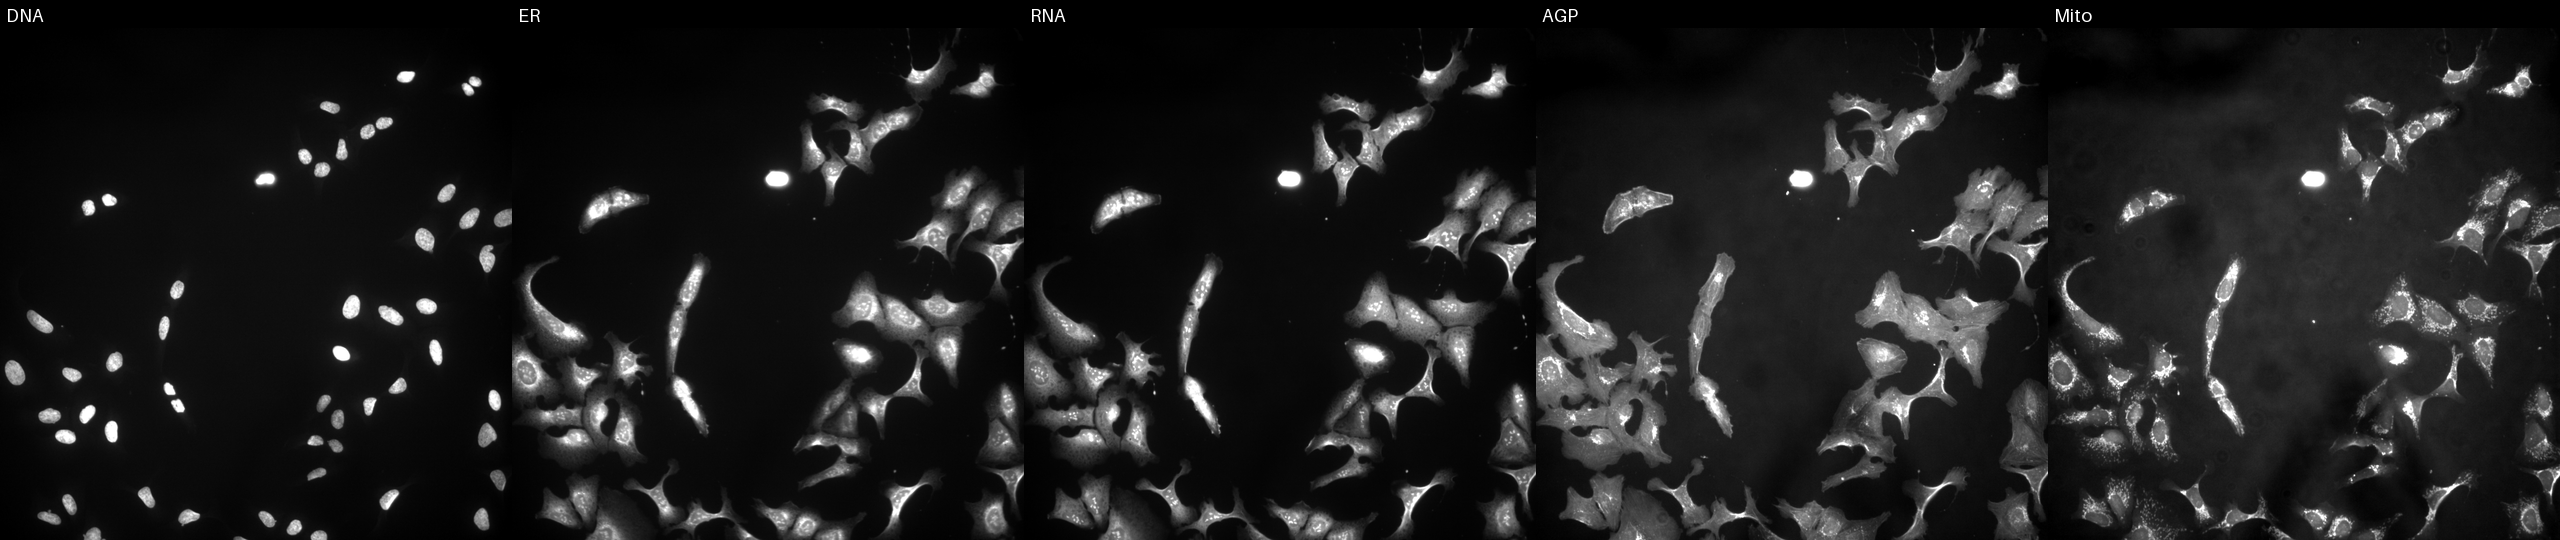
Panels show, left to right, DNA (nuclei); ER (endoplasmic reticulum); RNA (nucleoli and cytoplasmic RNA); AGP (actin cytoskeleton, Golgi, and plasma membrane); Mito (mitochondria). U2OS osteosarcoma cells overexpressing TMPRSS6 via ORF transduction. Cell Painting assay, JUMP-CP dataset. Source 4, plate BR00123506, well M11.